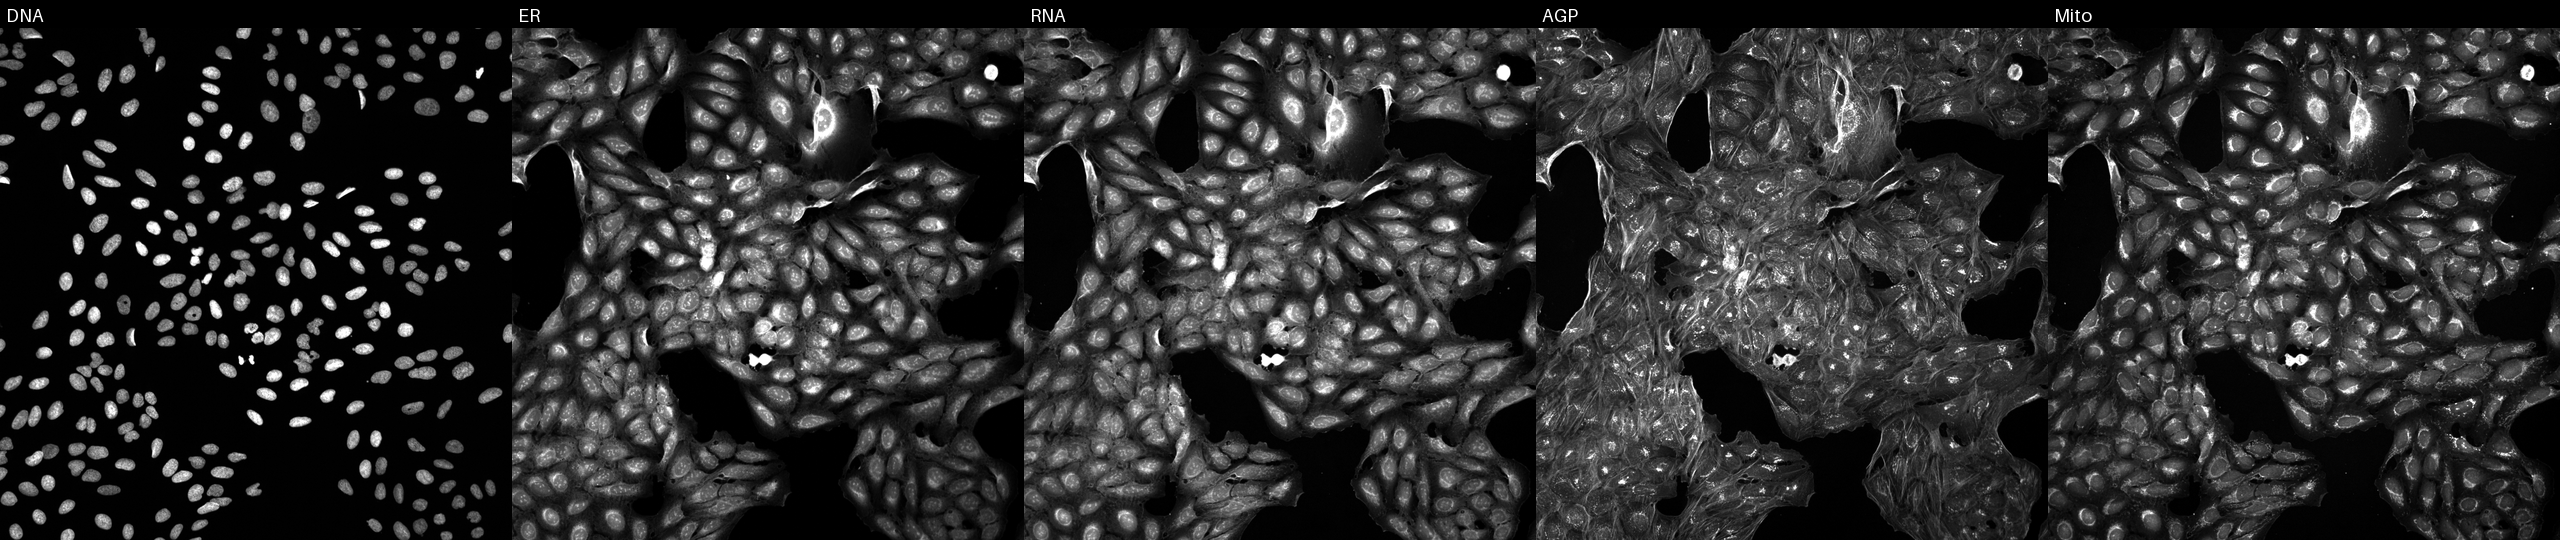
Five-channel Cell Painting image of U2OS cells exposed to a small-molecule compound [SMILES: Cc1ccc(-c2nn(Cc3ccccc3)cc2C(=O)NC2CCC(=O)NC2)cc1] (JUMP id JCP2022_033466). Panels show, left to right, Hoechst 33342, concanavalin A, SYTO 14, phalloidin and WGA, MitoTracker. Source 5, plate APTJUM106, well A19.